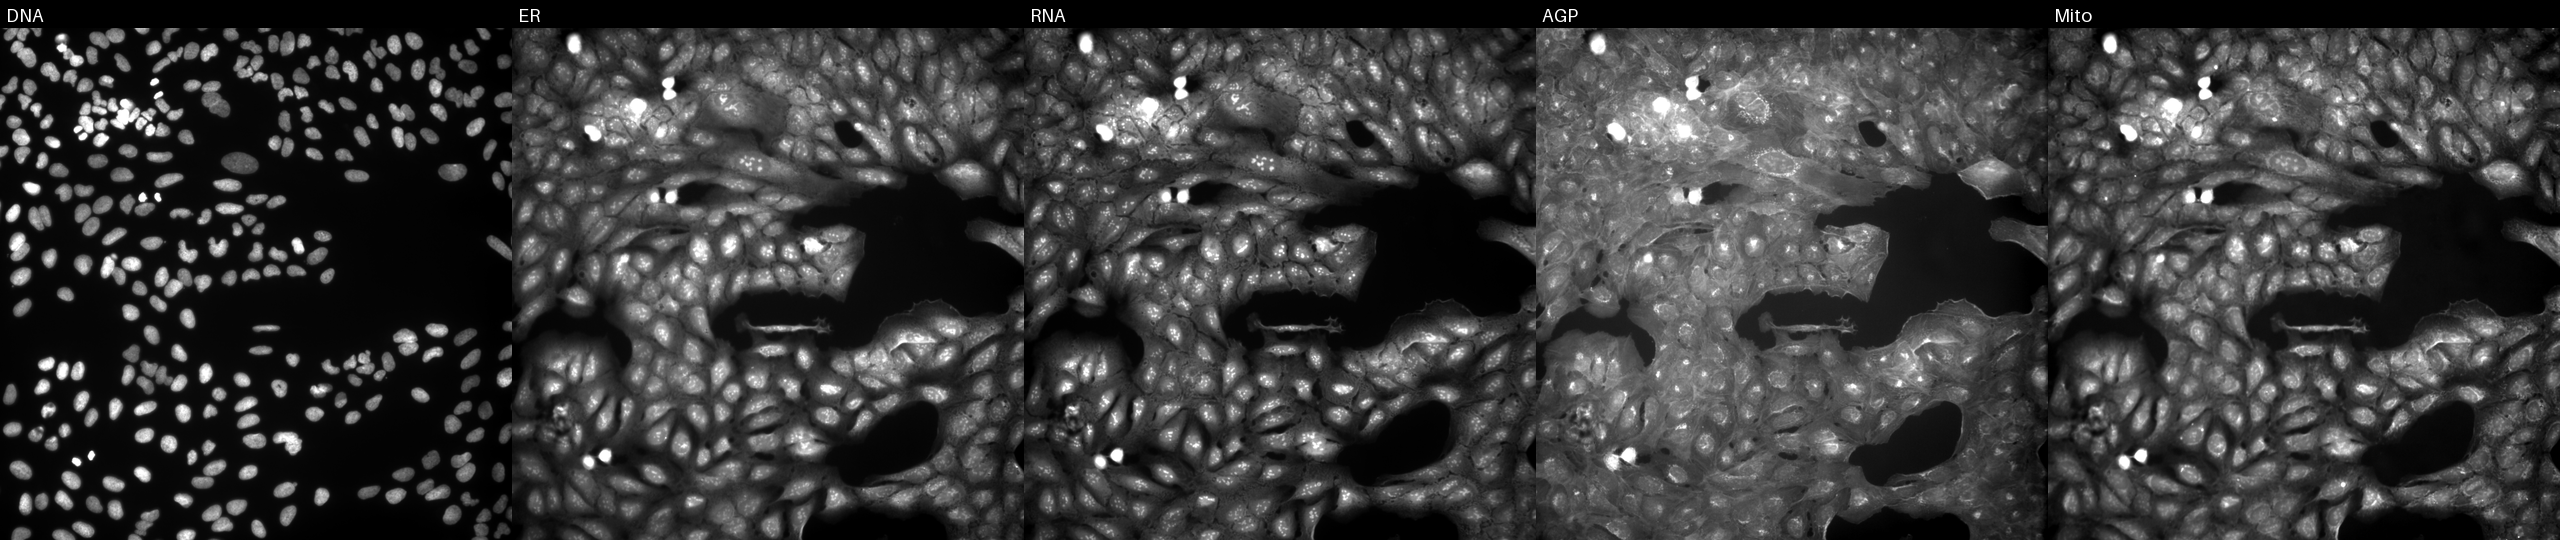
Five-channel Cell Painting image of U2OS cells exposed to a small-molecule compound (InChIKey LHEWNKDKPFYSHV-UHFFFAOYSA-N). Panels show, left to right, DNA, ER, RNA, AGP, and Mito.